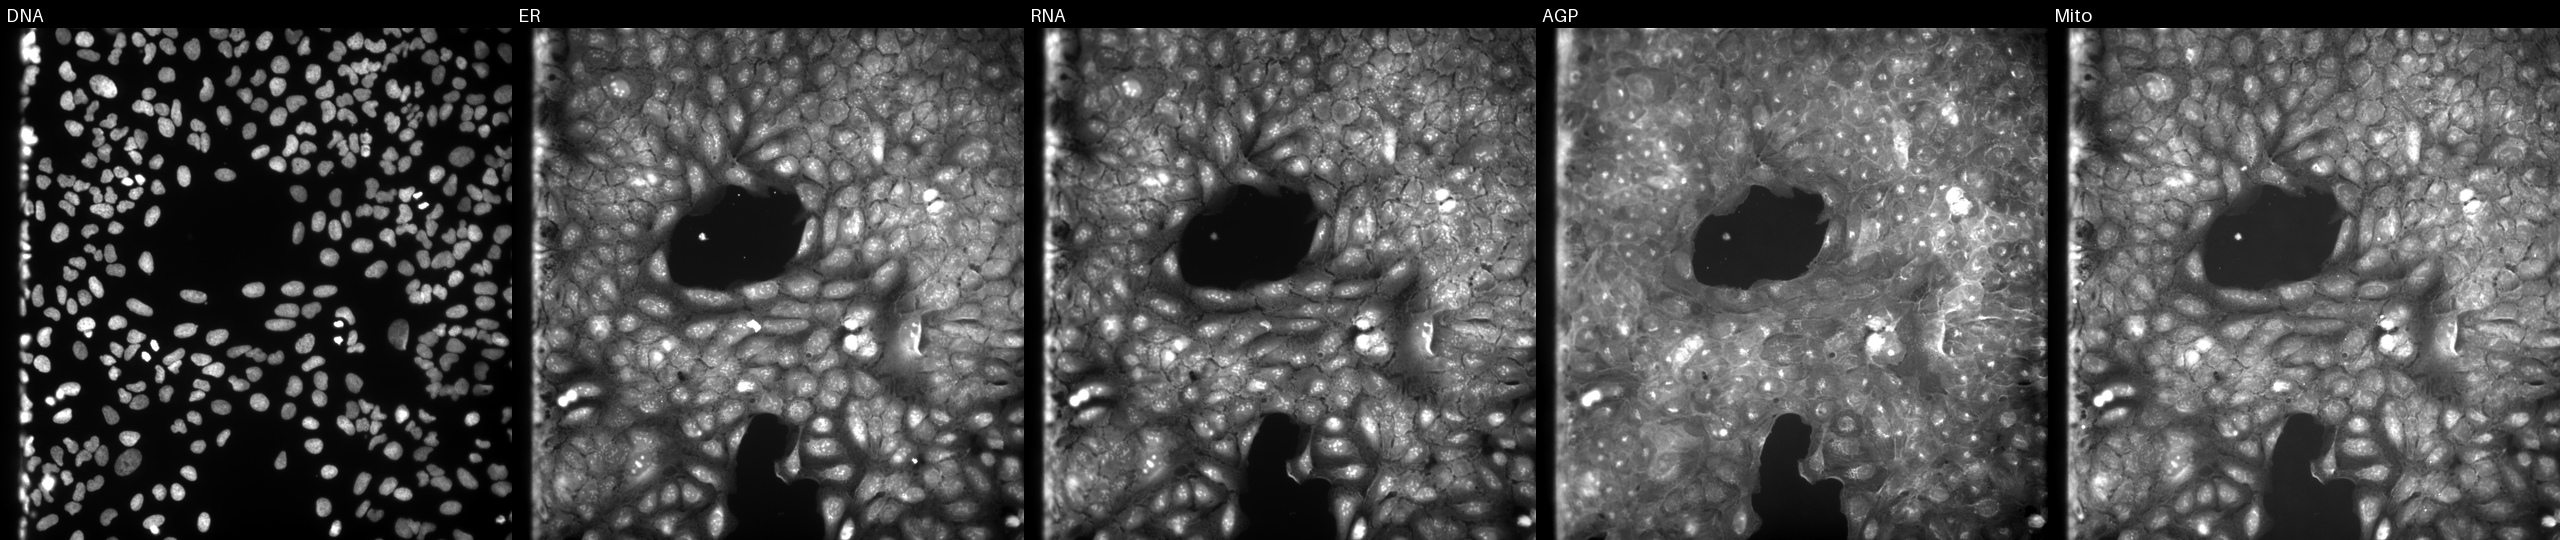
JUMP Cell Painting — COMPOUND plate. U2OS cells treated with a small-molecule compound. Channels (left→right): DNA (nuclei); ER (endoplasmic reticulum); RNA (nucleoli and cytoplasmic RNA); AGP (actin cytoskeleton, Golgi, and plasma membrane); Mito (mitochondria). Source 9, plate GR00003381, well F08.